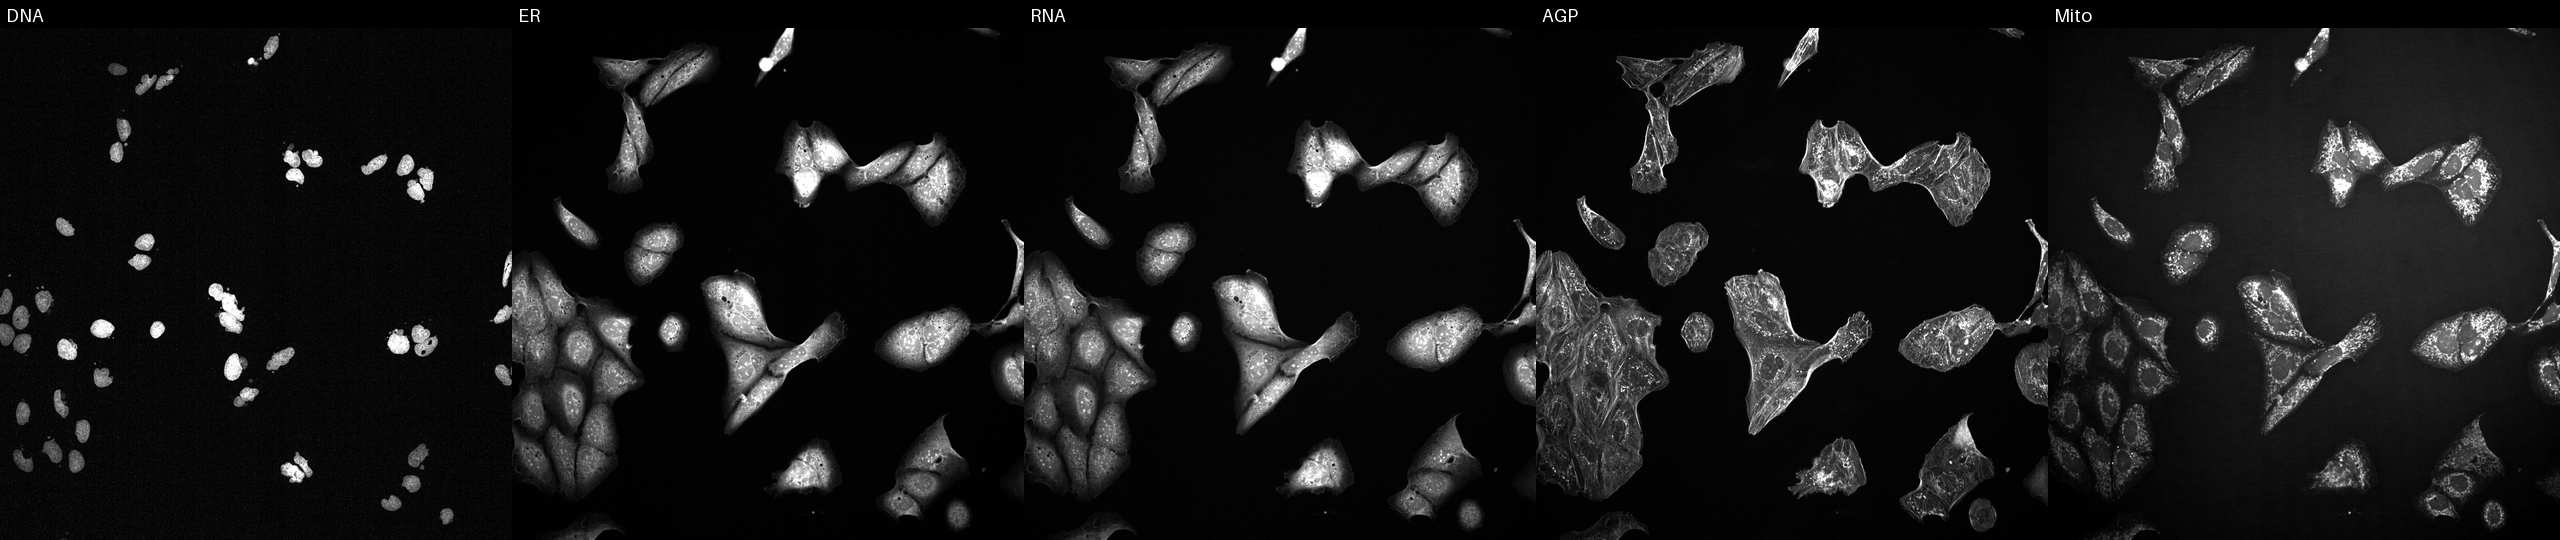
JUMP Cell Painting — TARGET2 plate. U2OS cells exposed to a small-molecule compound. Channels (left→right): Hoechst 33342, concanavalin A, SYTO 14, phalloidin and WGA, MitoTracker. Source 2, plate 1053599503, well K10.